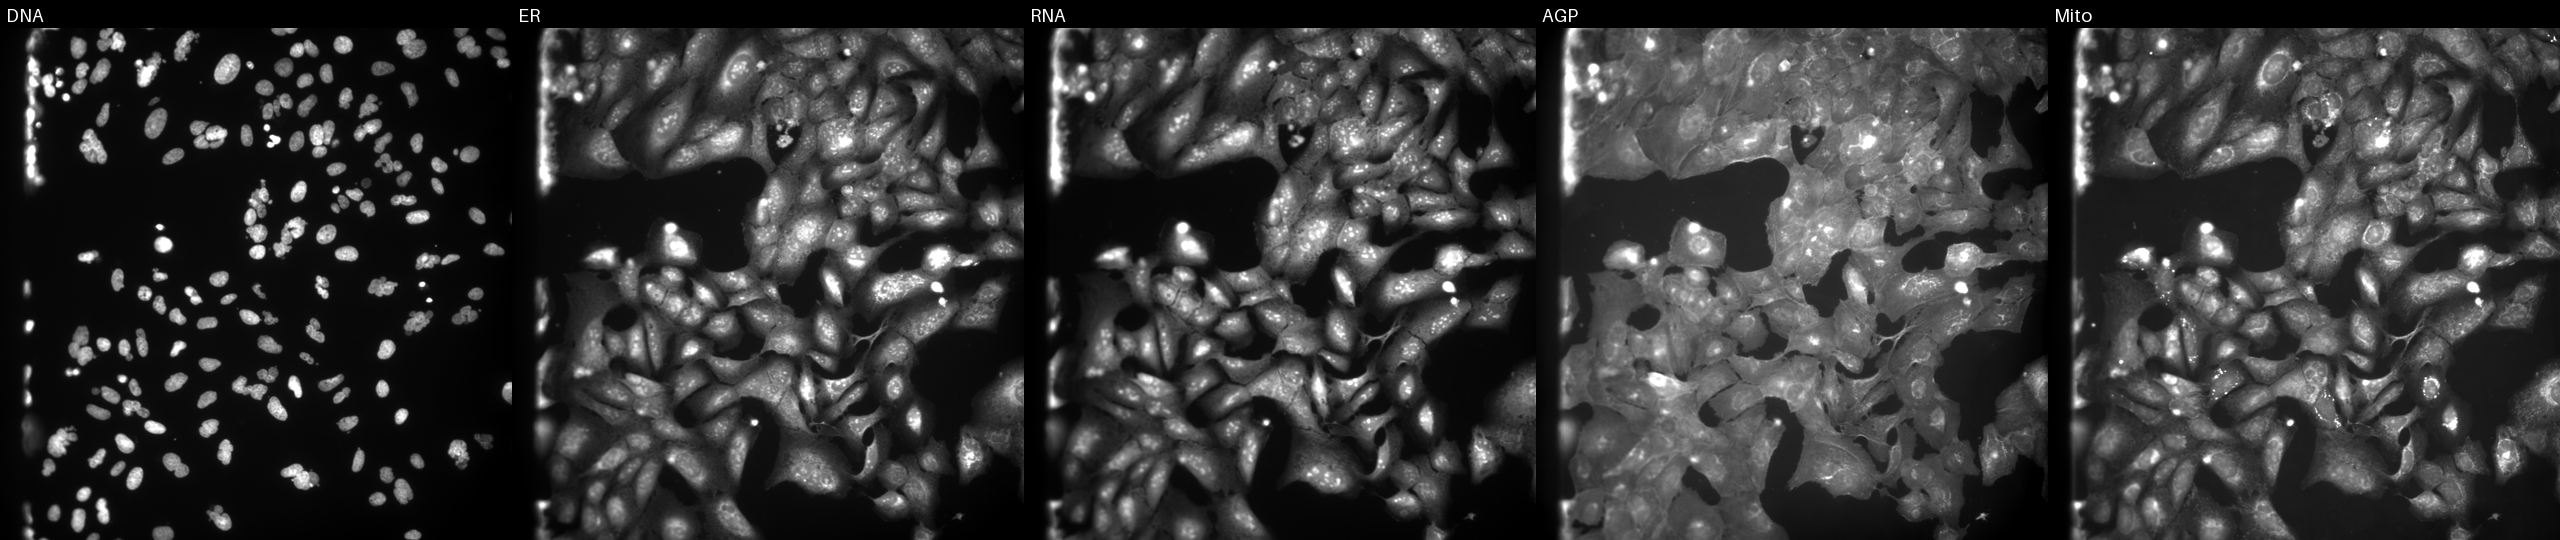
Five-channel Cell Painting image of U2OS cells perturbed with a small-molecule compound (JUMP id JCP2022_114549). The five panels, left to right, show Hoechst 33342, concanavalin A, SYTO 14, phalloidin and WGA, MitoTracker.